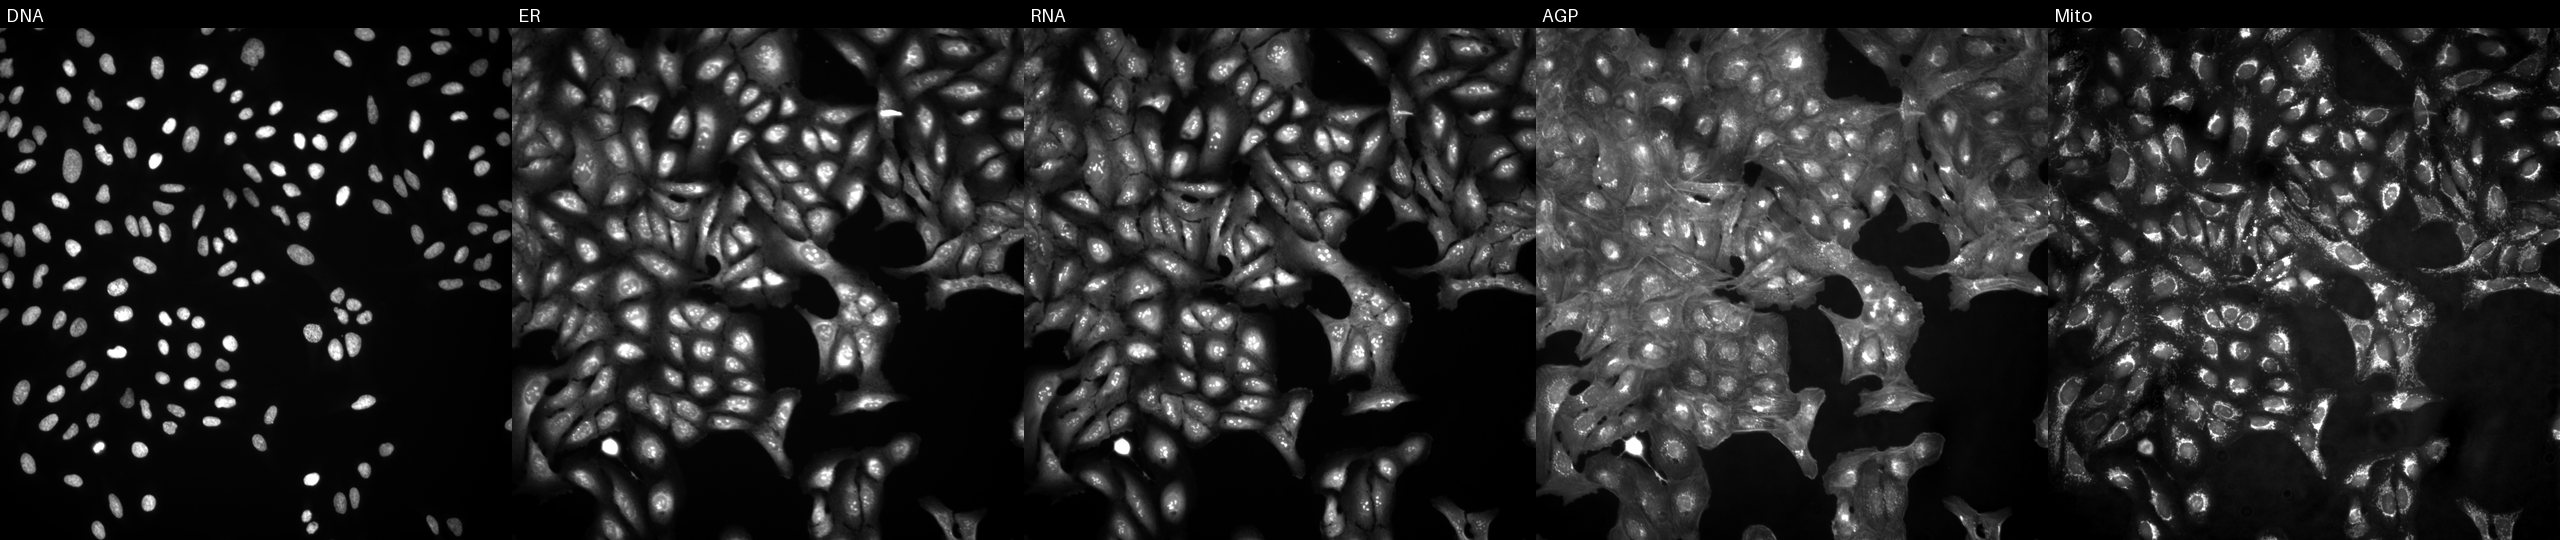
JUMP Cell Painting — ORF plate. U2OS cells untreated (empty-well control). From left to right: DNA, ER, RNA, AGP, and Mito. Source 4, plate BR00123946, well C09.